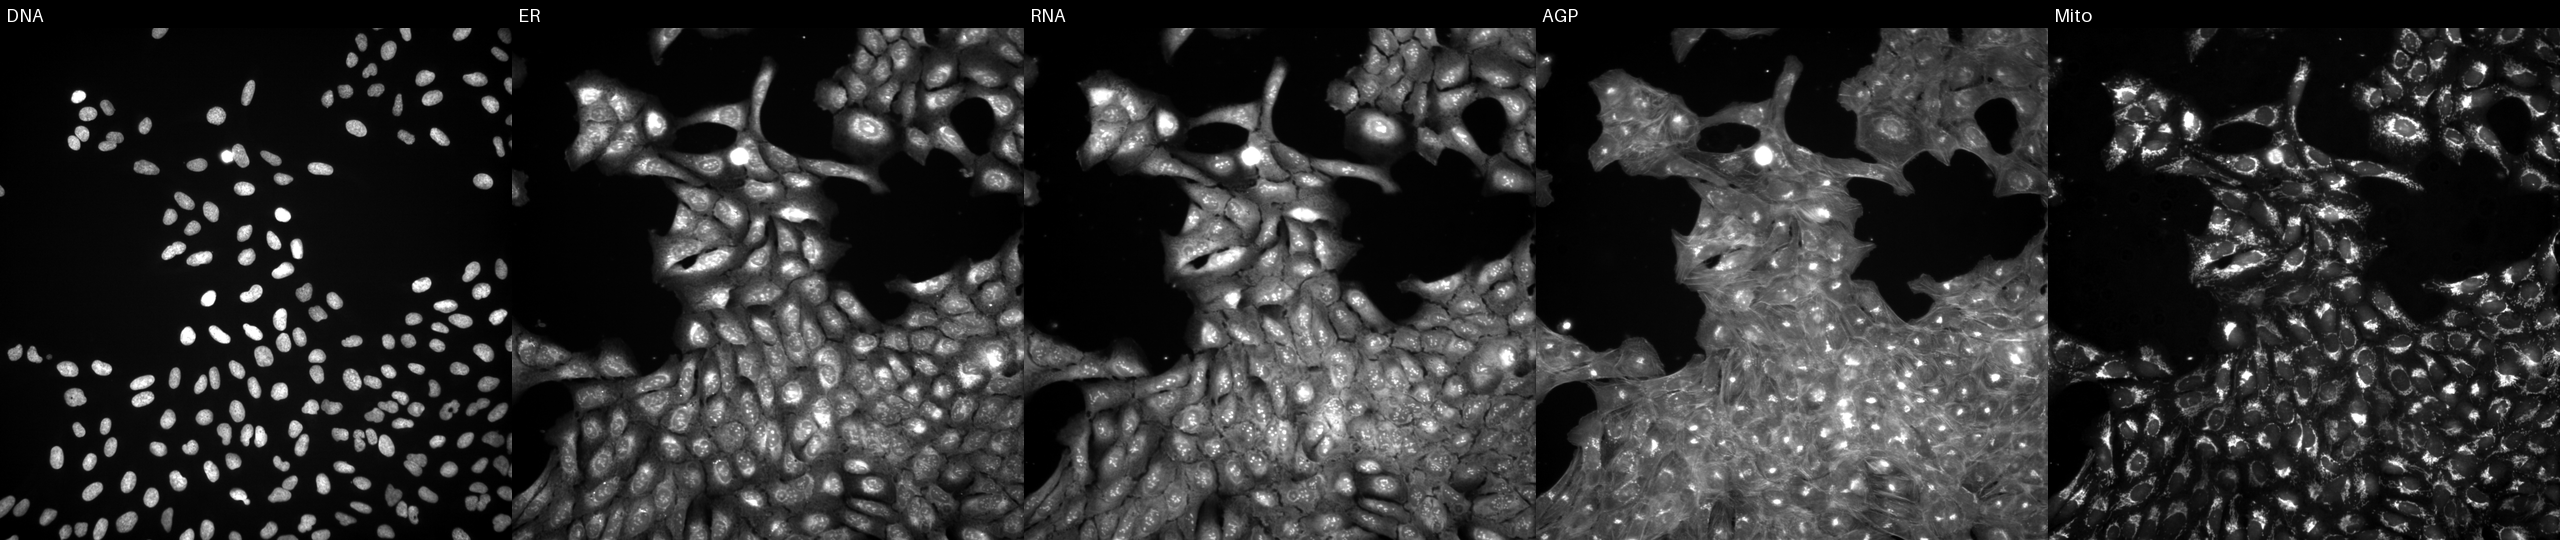
From left to right: DNA (nuclei); ER (endoplasmic reticulum); RNA (nucleoli and cytoplasmic RNA); AGP (actin cytoskeleton, Golgi, and plasma membrane); Mito (mitochondria). U2OS osteosarcoma cells treated with a small-molecule compound (JUMP id JCP2022_055808). Cell Painting assay, JUMP-CP dataset.